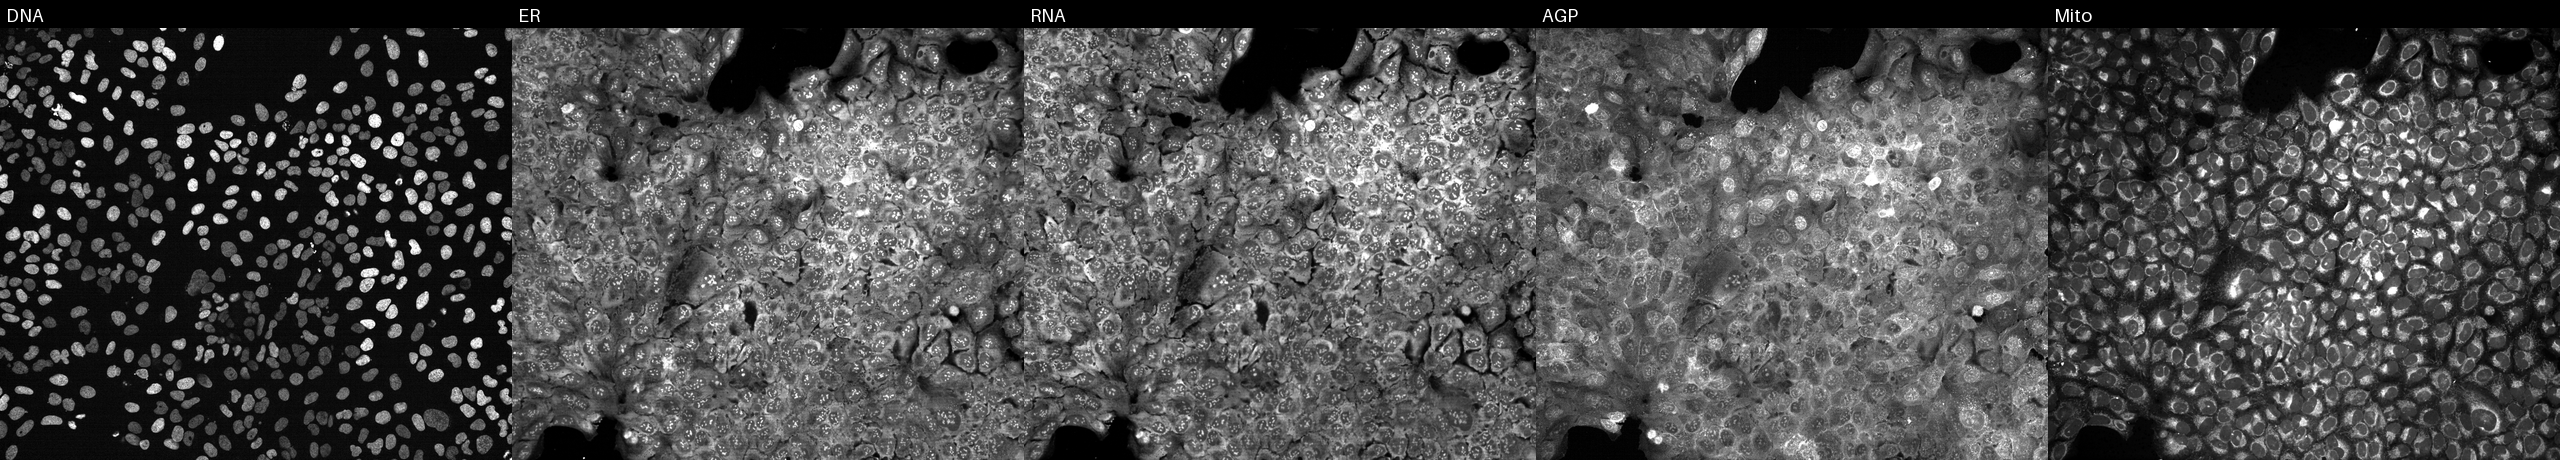
Channels (left→right): DNA (nuclei); ER (endoplasmic reticulum); RNA (nucleoli and cytoplasmic RNA); AGP (actin cytoskeleton, Golgi, and plasma membrane); Mito (mitochondria). U2OS osteosarcoma cells following CRISPR knockout of CSDE1. Cell Painting assay, JUMP-CP dataset. Source 13, plate CP-CC9-R4-04, well H07.